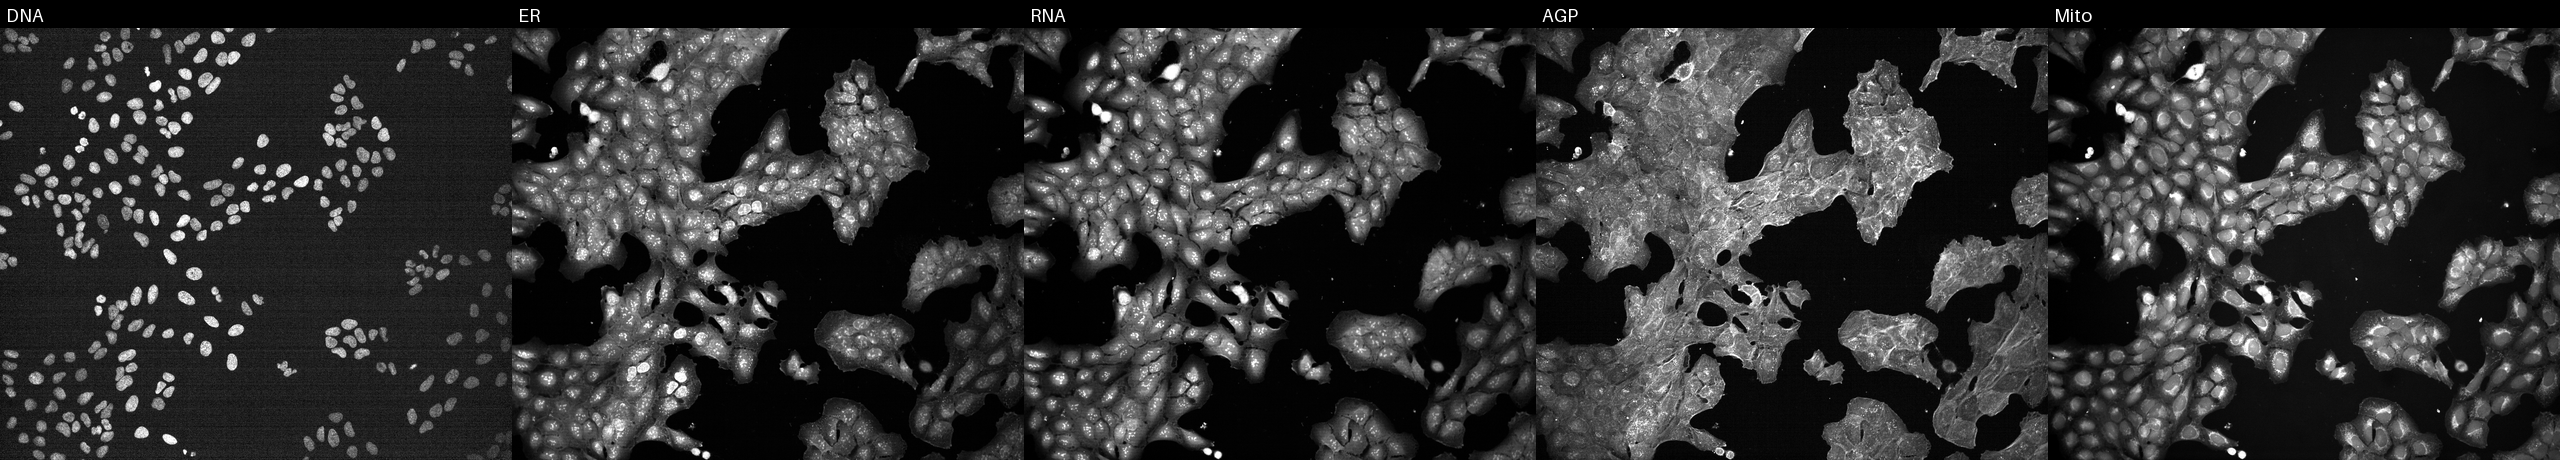
High-content fluorescence microscopy (Cell Painting). Cell line: U2OS. Perturbation: treated with a small-molecule compound [SMILES: ON=Cc1ccc(-c2ccc(O)c(F)c2)c(Cl)c1O]. From left to right: DNA, ER, RNA, AGP, and Mito.